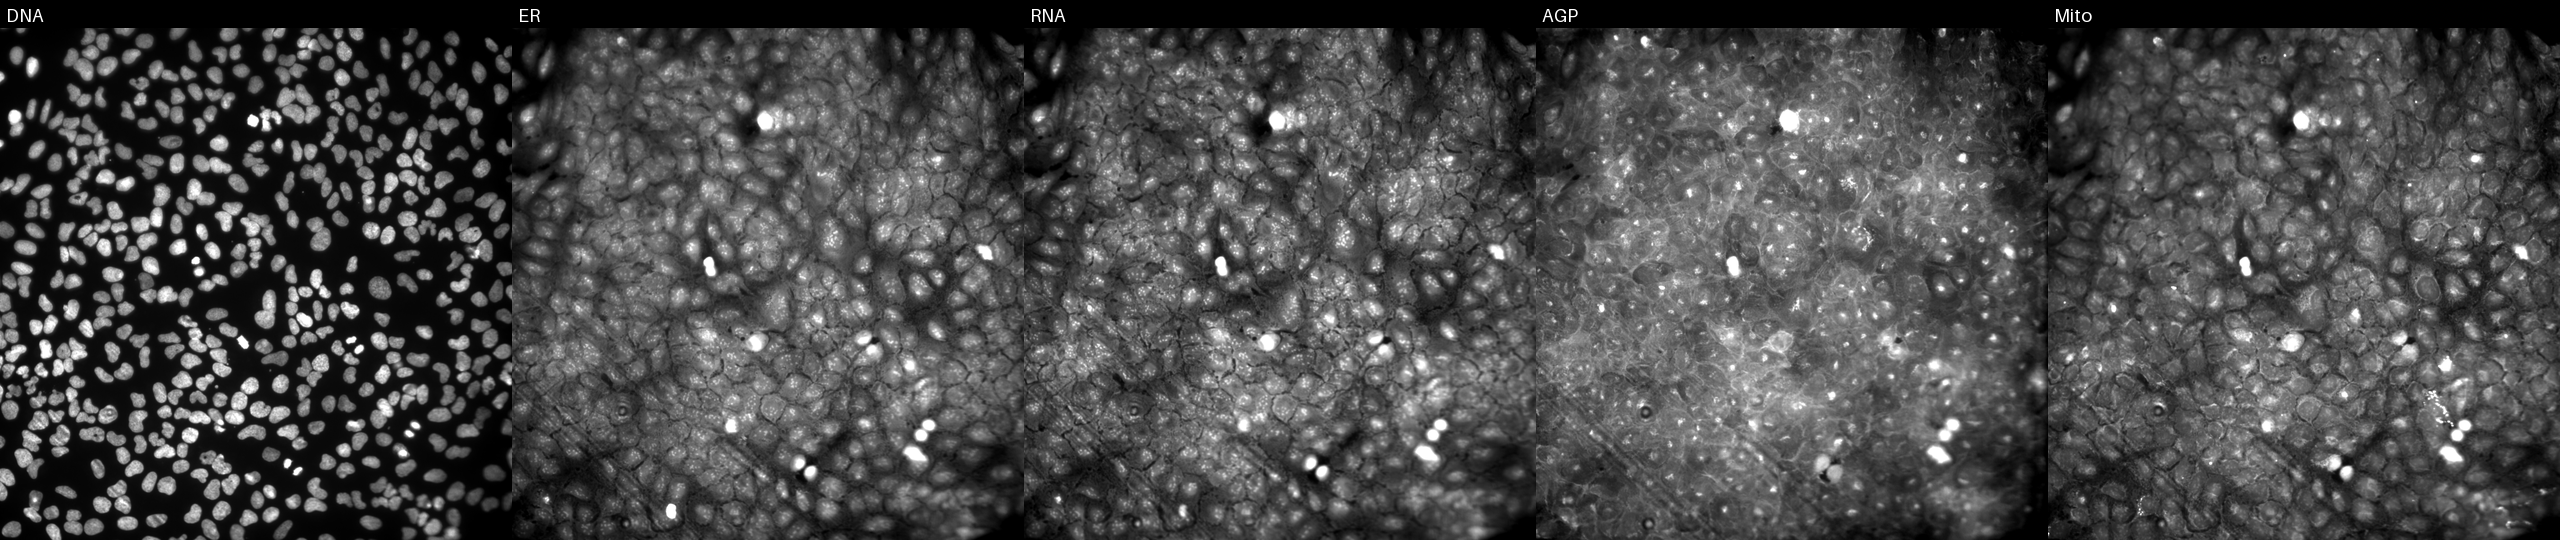
High-content fluorescence microscopy (Cell Painting). Cell line: U2OS. Perturbation: exposed to a small-molecule compound. Panels show, left to right, Hoechst 33342, concanavalin A, SYTO 14, phalloidin and WGA, MitoTracker. Source 9, plate GR00003382, well Y42.